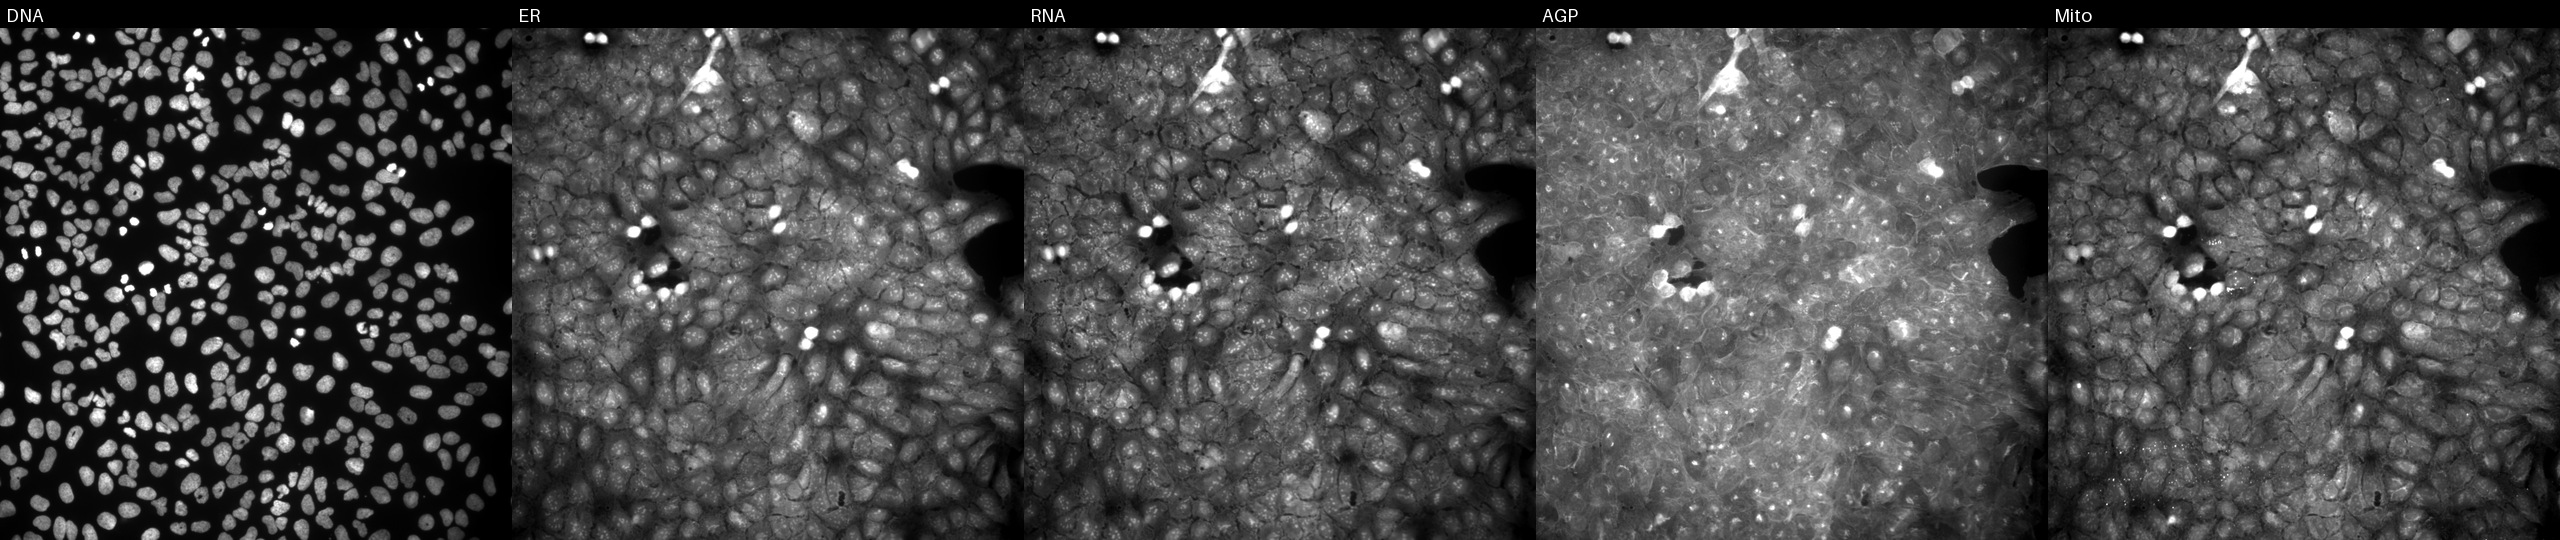
This image strip shows the five Cell Painting channels for a single field of U2OS cells exposed to a small-molecule compound (InChIKey GDTDCOKFSIHHNT-UHFFFAOYSA-N) [SMILES: COc1cccc(C(=O)NCCN2CCOCC2)c1]. Panels show, left to right, Hoechst 33342, concanavalin A, SYTO 14, phalloidin and WGA, MitoTracker.